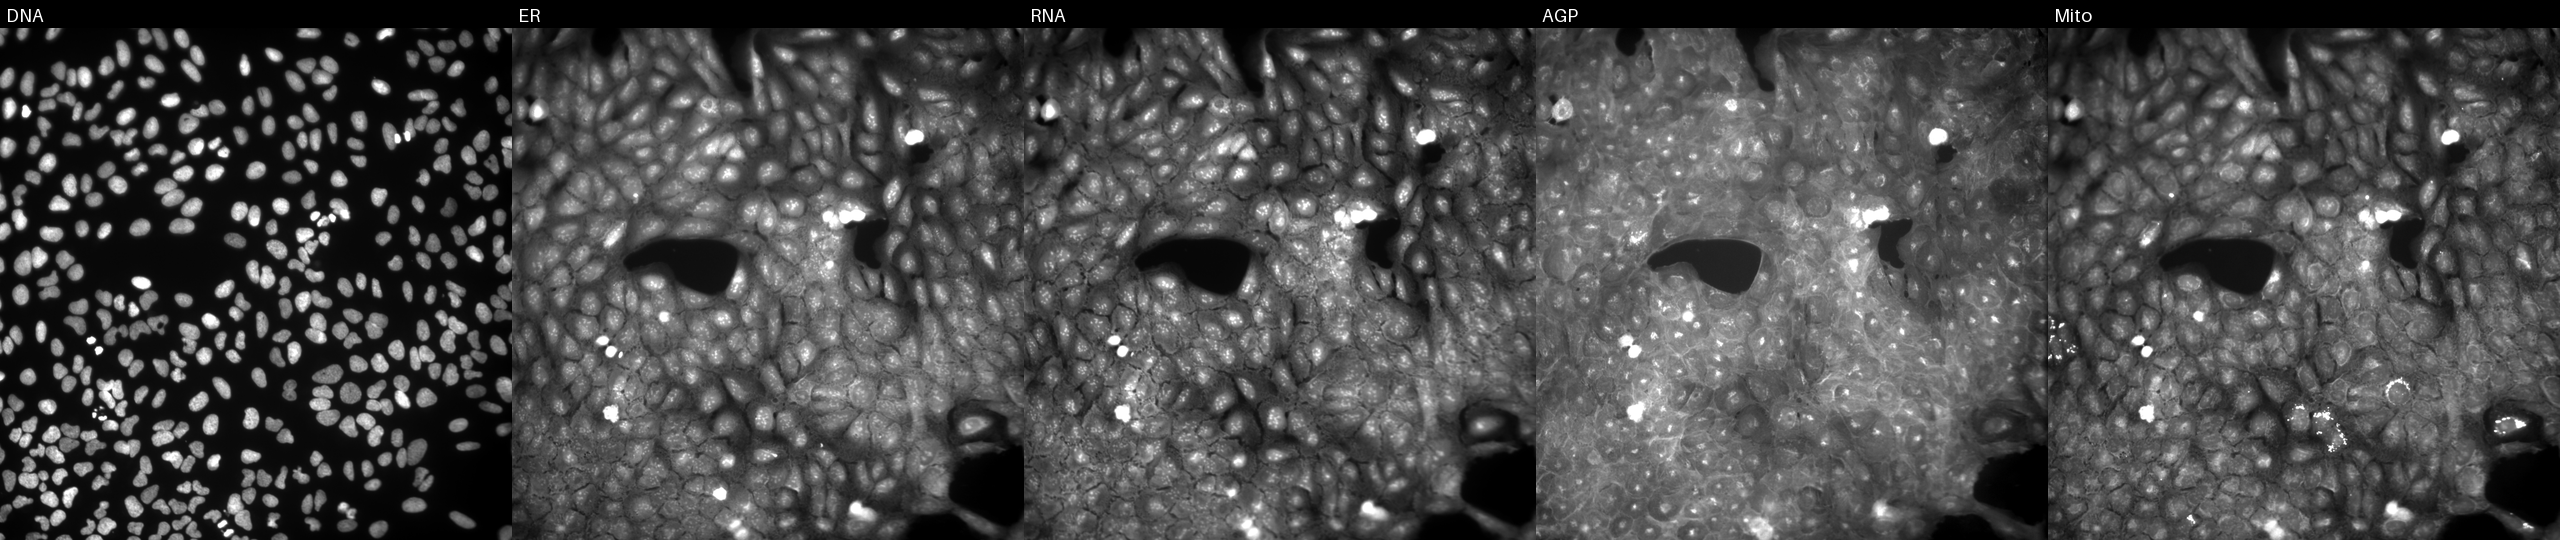
This image strip shows the five Cell Painting channels for a single field of U2OS cells perturbed with a small-molecule compound (InChIKey CYIGVTIYFCXPGH-UHFFFAOYSA-N) [SMILES: COc1ccc(N(CC(=O)NN=C2CCN(C)CC2)S(=O)(=O)c2ccccc2)c(OC)c1]. Panels show, left to right, DNA (nuclei); ER (endoplasmic reticulum); RNA (nucleoli and cytoplasmic RNA); AGP (actin cytoskeleton, Golgi, and plasma membrane); Mito (mitochondria).